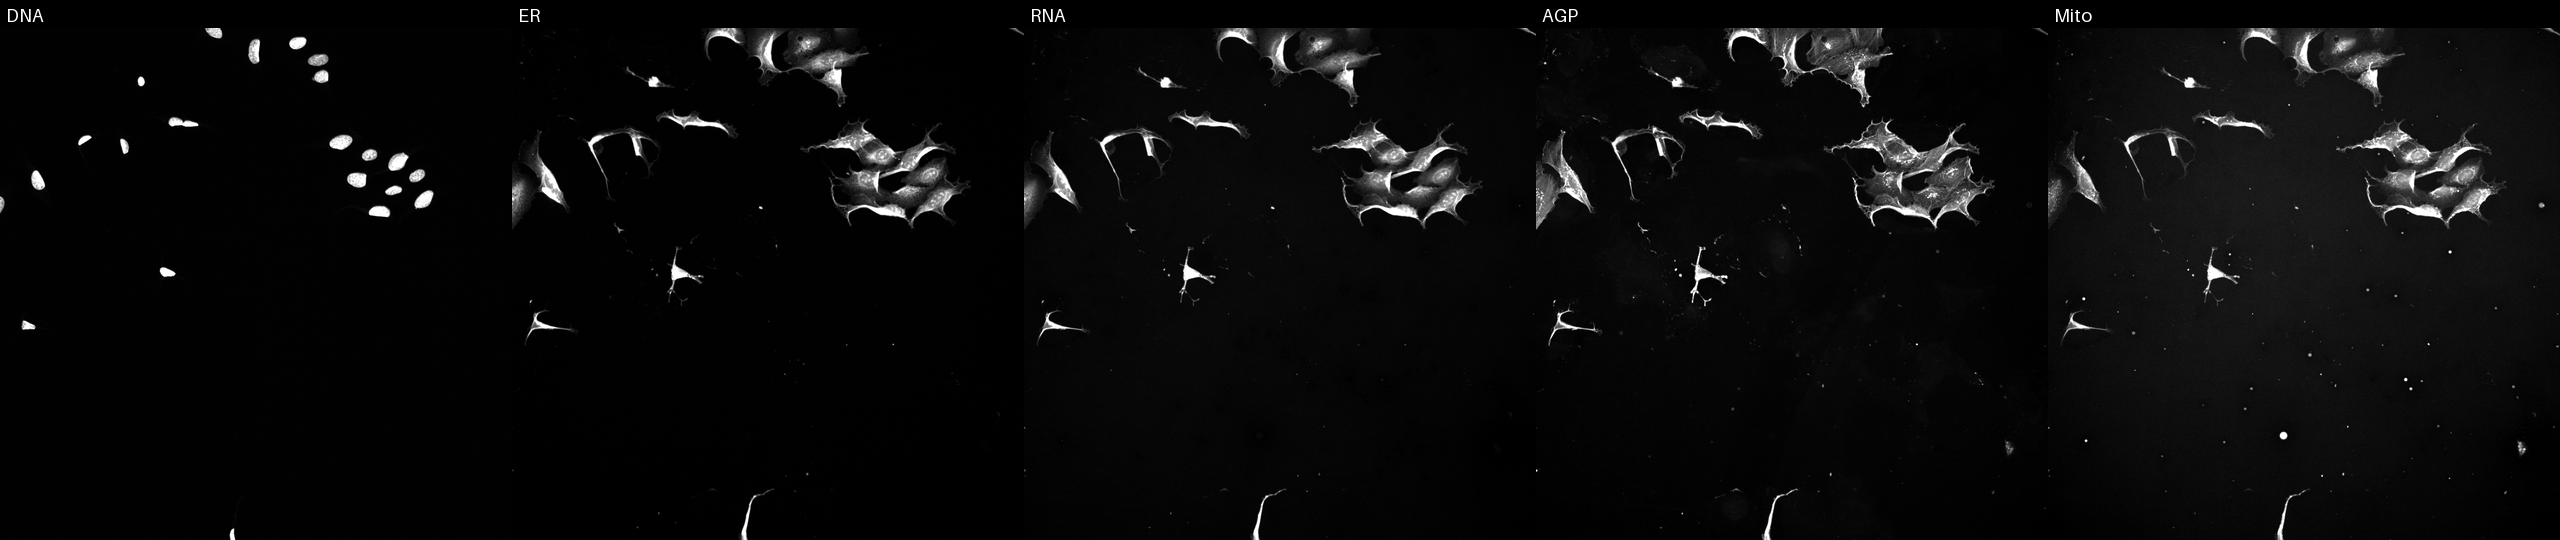
U2OS cells, Cell Painting assay, exposed to a small-molecule compound (InChIKey AJVXVYTVAAWZAP-UHFFFAOYSA-N) (JUMP id JCP2022_001890). Panels show, left to right, DNA, ER, RNA, AGP, and Mito. Each panel is percentile-stretched 16-bit fluorescence.